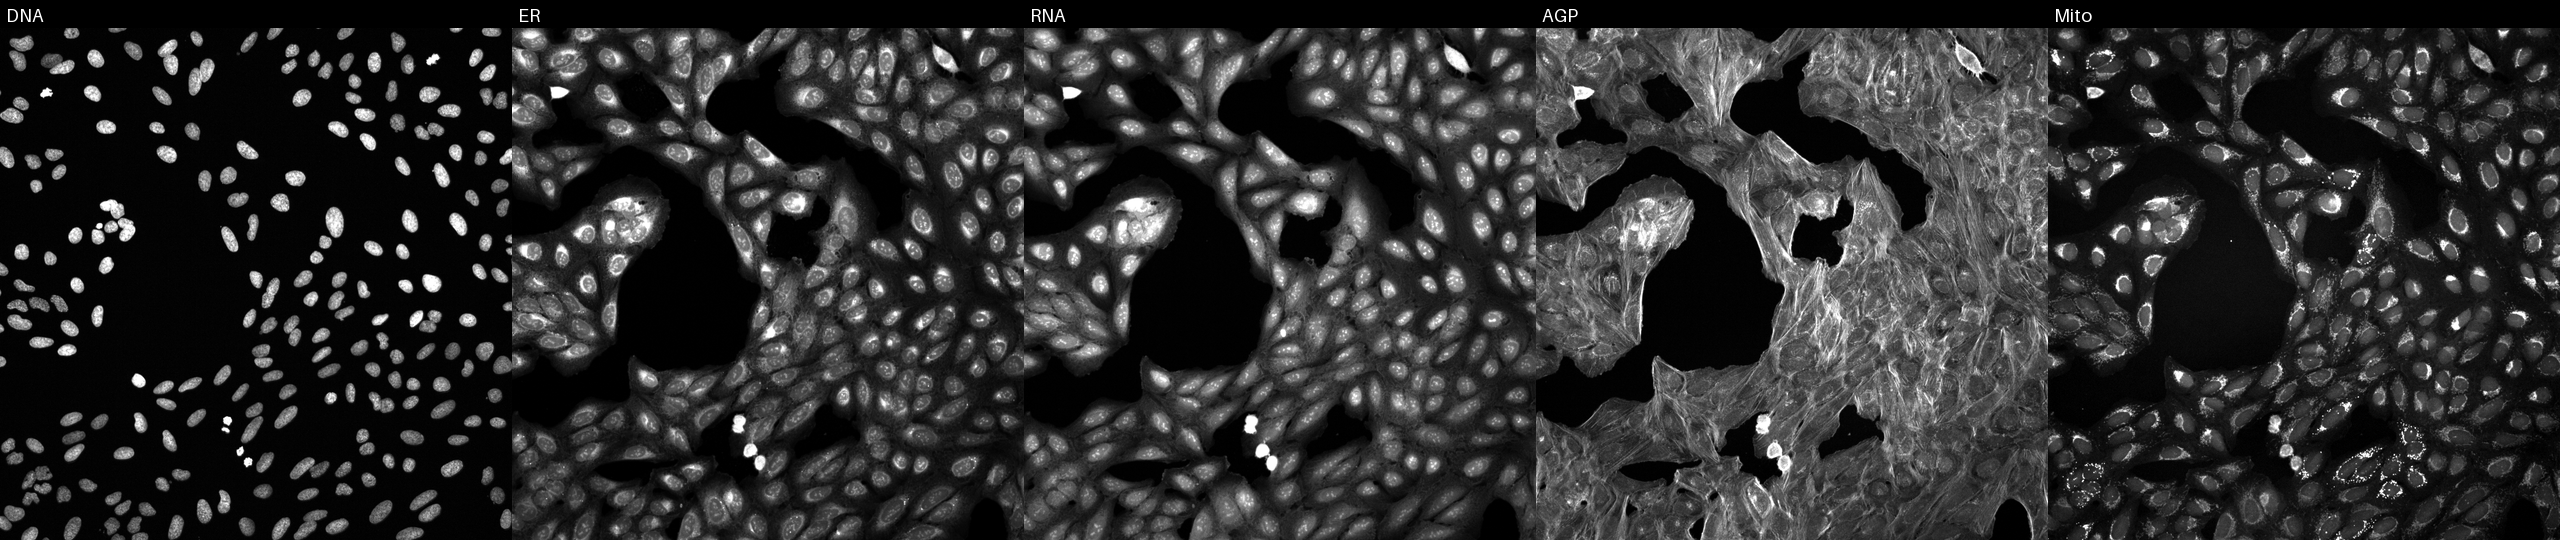
This image strip shows the five Cell Painting channels for a single field of U2OS cells treated with a small-molecule compound (InChIKey DABRXLVXJAIMLO-UHFFFAOYSA-N) (JUMP id JCP2022_014587). Channels (left→right): DNA (nuclei); ER (endoplasmic reticulum); RNA (nucleoli and cytoplasmic RNA); AGP (actin cytoskeleton, Golgi, and plasma membrane); Mito (mitochondria).